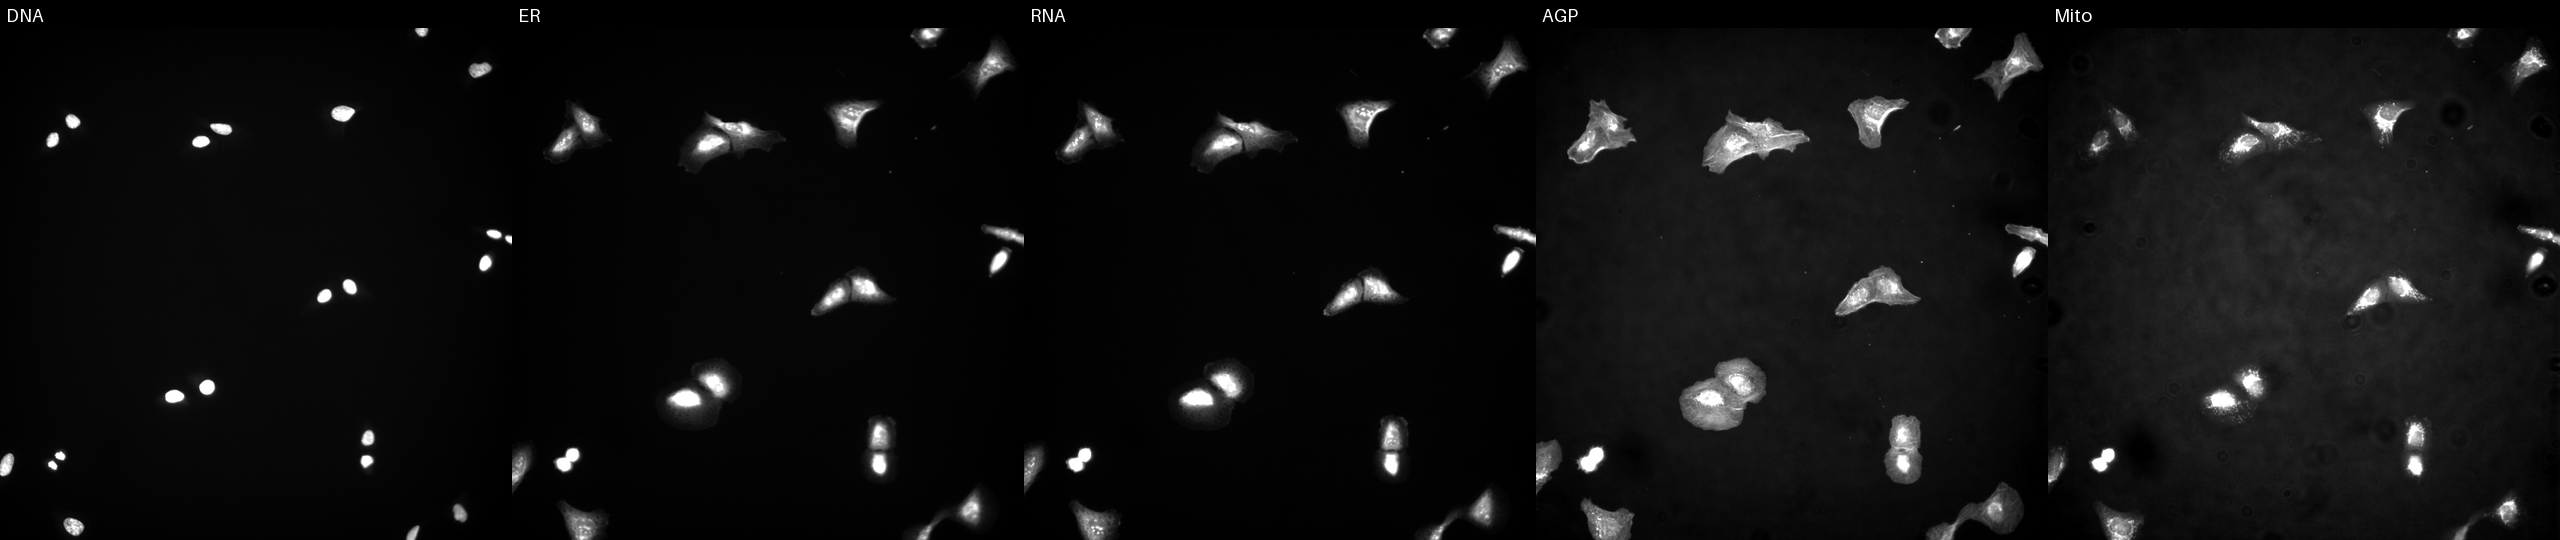
Panels show, left to right, DNA, ER, RNA, AGP, and Mito. U2OS osteosarcoma cells overexpressing RFT1 via ORF transduction. Cell Painting assay, JUMP-CP dataset.